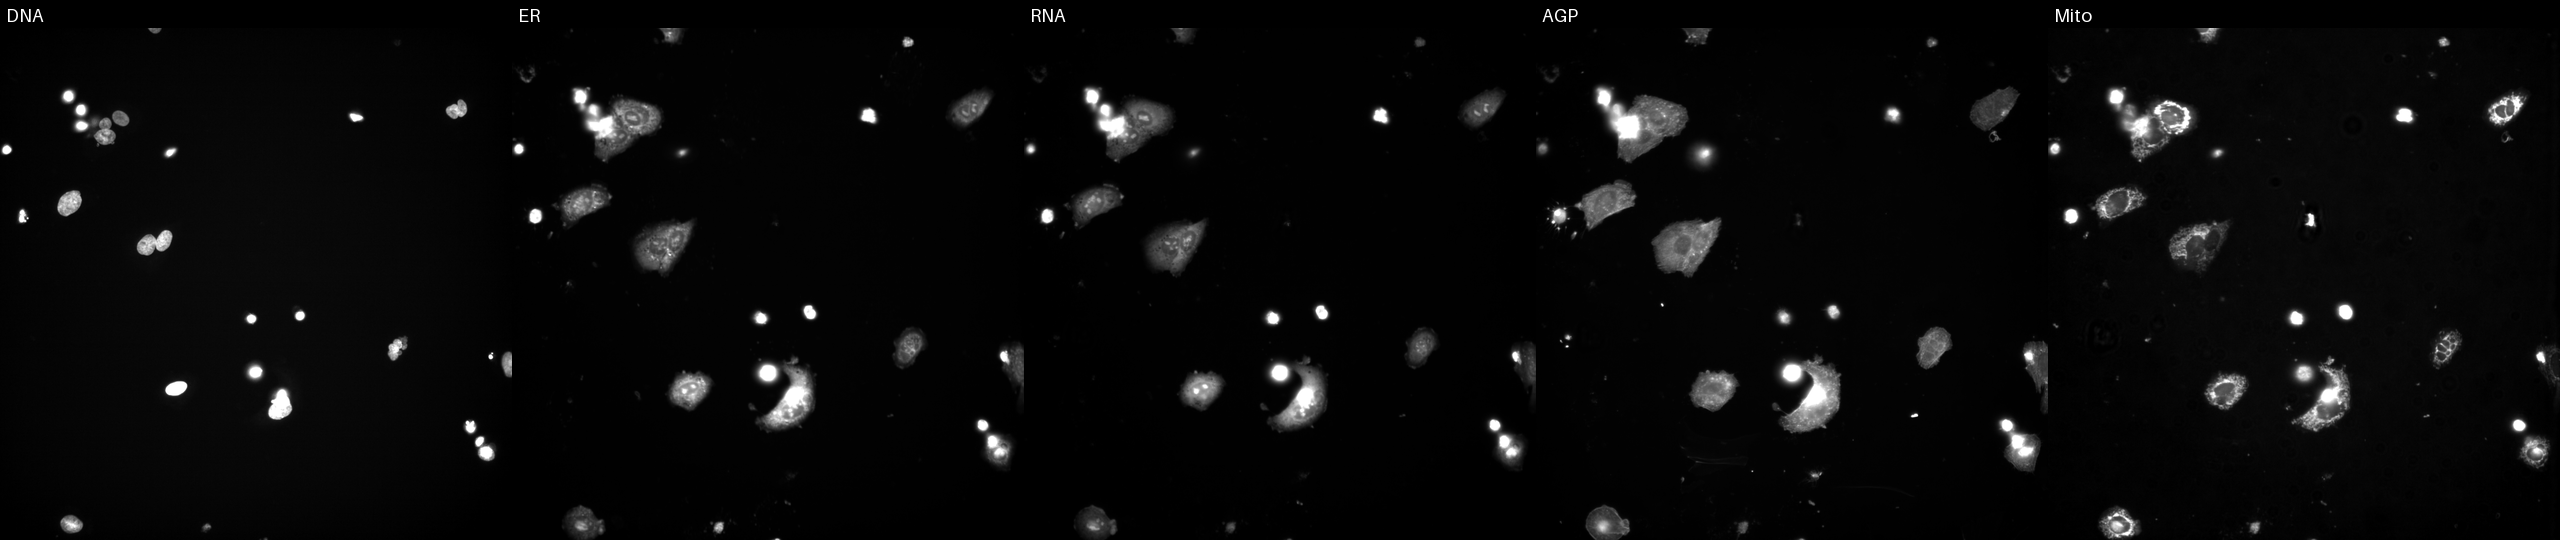
This image strip shows the five Cell Painting channels for a single field of U2OS cells treated with a small-molecule compound (InChIKey VSVFLGPUZJTBSD-UHFFFAOYSA-N). Channels (left→right): DNA (nuclei); ER (endoplasmic reticulum); RNA (nucleoli and cytoplasmic RNA); AGP (actin cytoskeleton, Golgi, and plasma membrane); Mito (mitochondria). Source 3, plate JCPQC051, well D02.